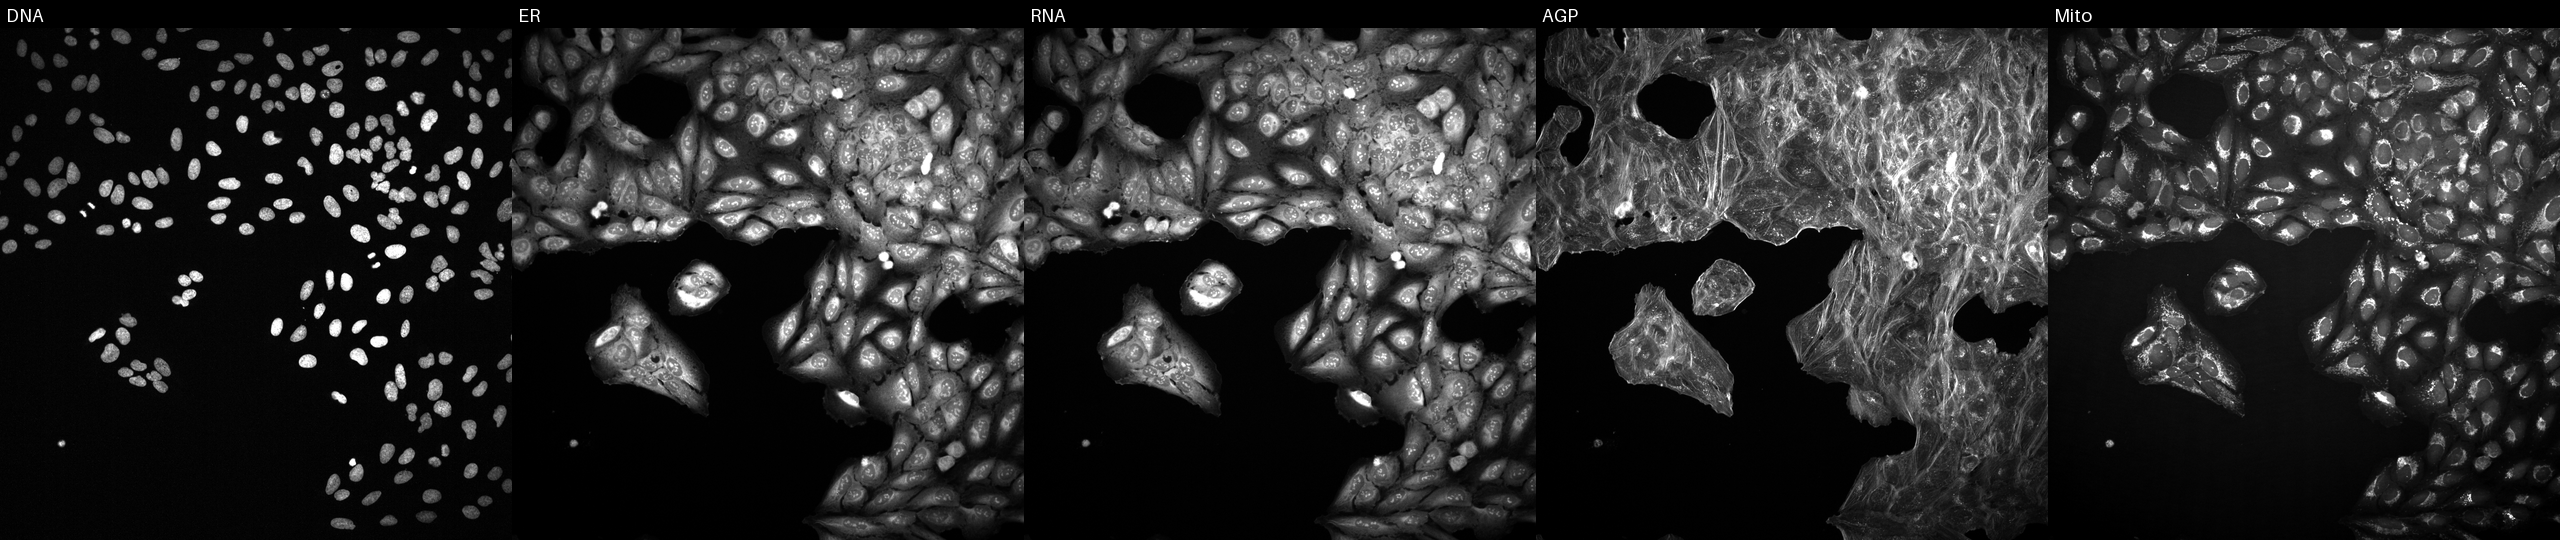
This image strip shows the five Cell Painting channels for a single field of U2OS cells perturbed with a small-molecule compound. The five panels, left to right, show Hoechst 33342, concanavalin A, SYTO 14, phalloidin and WGA, MitoTracker. Source 2, plate 1053597936, well F09.